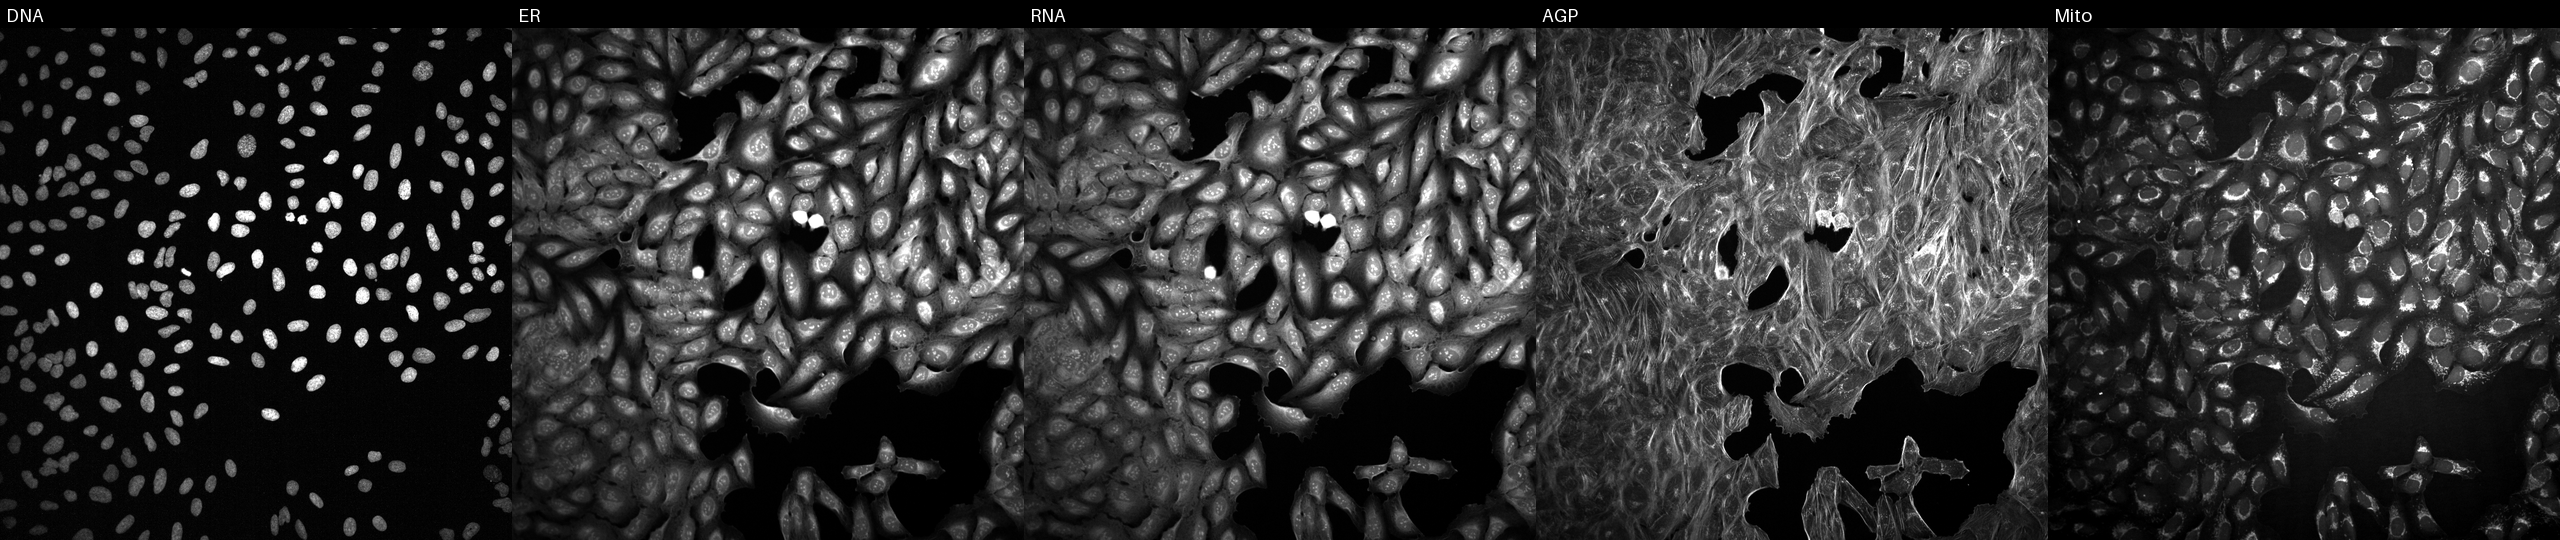
JUMP Cell Painting — COMPOUND plate. U2OS cells perturbed with a small-molecule compound. From left to right: Hoechst 33342, concanavalin A, SYTO 14, phalloidin and WGA, MitoTracker.